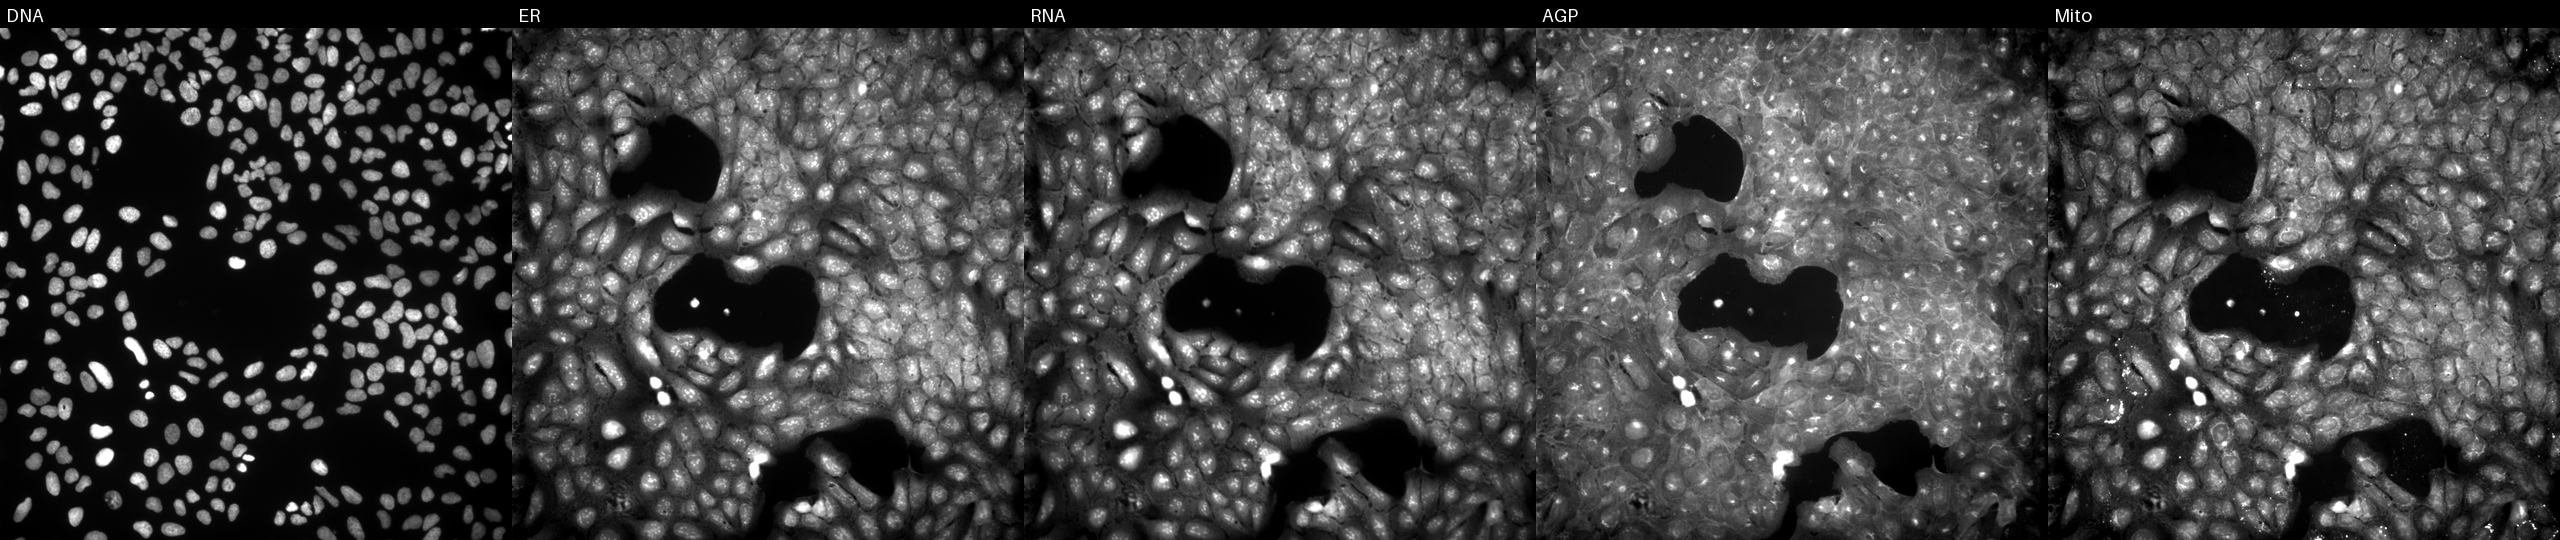
U2OS cells, Cell Painting assay, treated with DMSO vehicle only (negative control) (JUMP id JCP2022_033924). From left to right: Hoechst 33342, concanavalin A, SYTO 14, phalloidin and WGA, MitoTracker. Each panel is percentile-stretched 16-bit fluorescence. Source 9, plate GR00003382, well H26.